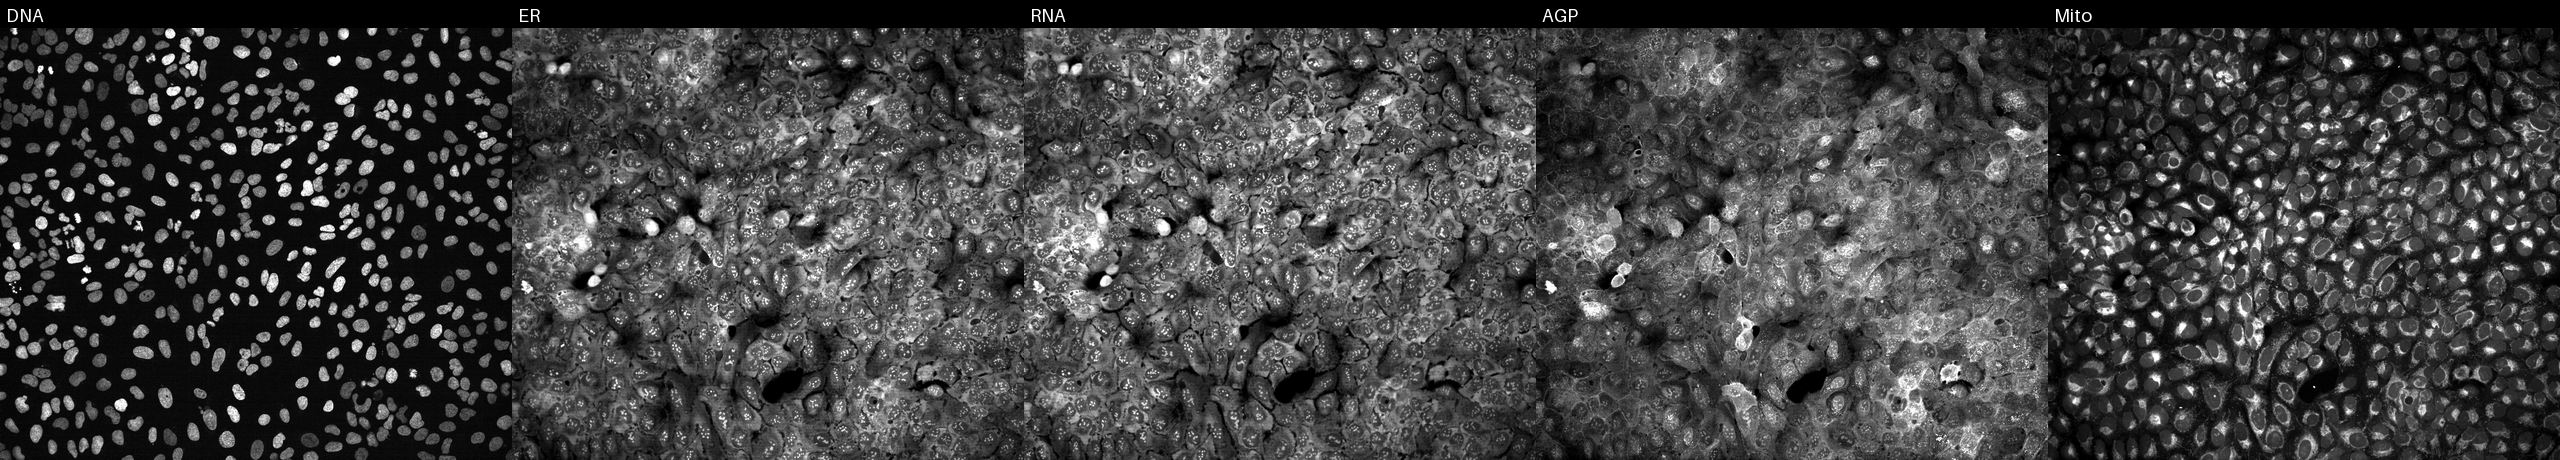
U2OS cells, Cell Painting assay, following CRISPR knockout of DHX33 (JUMP id JCP2022_801802). From left to right: DNA (nuclei); ER (endoplasmic reticulum); RNA (nucleoli and cytoplasmic RNA); AGP (actin cytoskeleton, Golgi, and plasma membrane); Mito (mitochondria). Each panel is percentile-stretched 16-bit fluorescence.